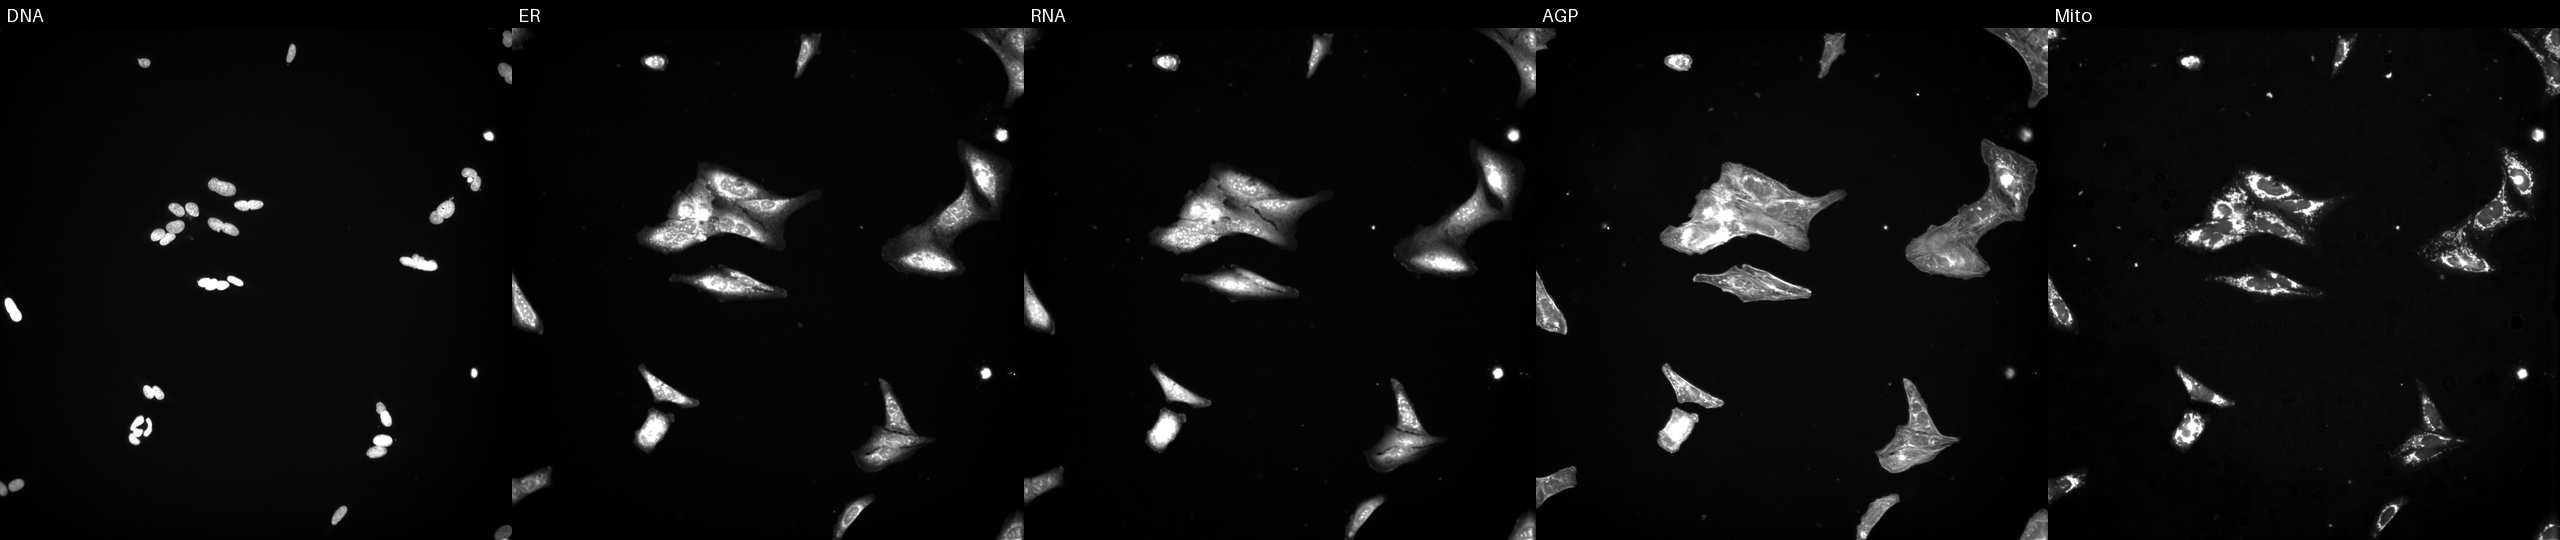
Five-channel Cell Painting image of U2OS cells treated with a small-molecule compound (InChIKey JOOXLOJCABQBSG-UHFFFAOYSA-N). Channels (left→right): DNA, ER, RNA, AGP, and Mito.